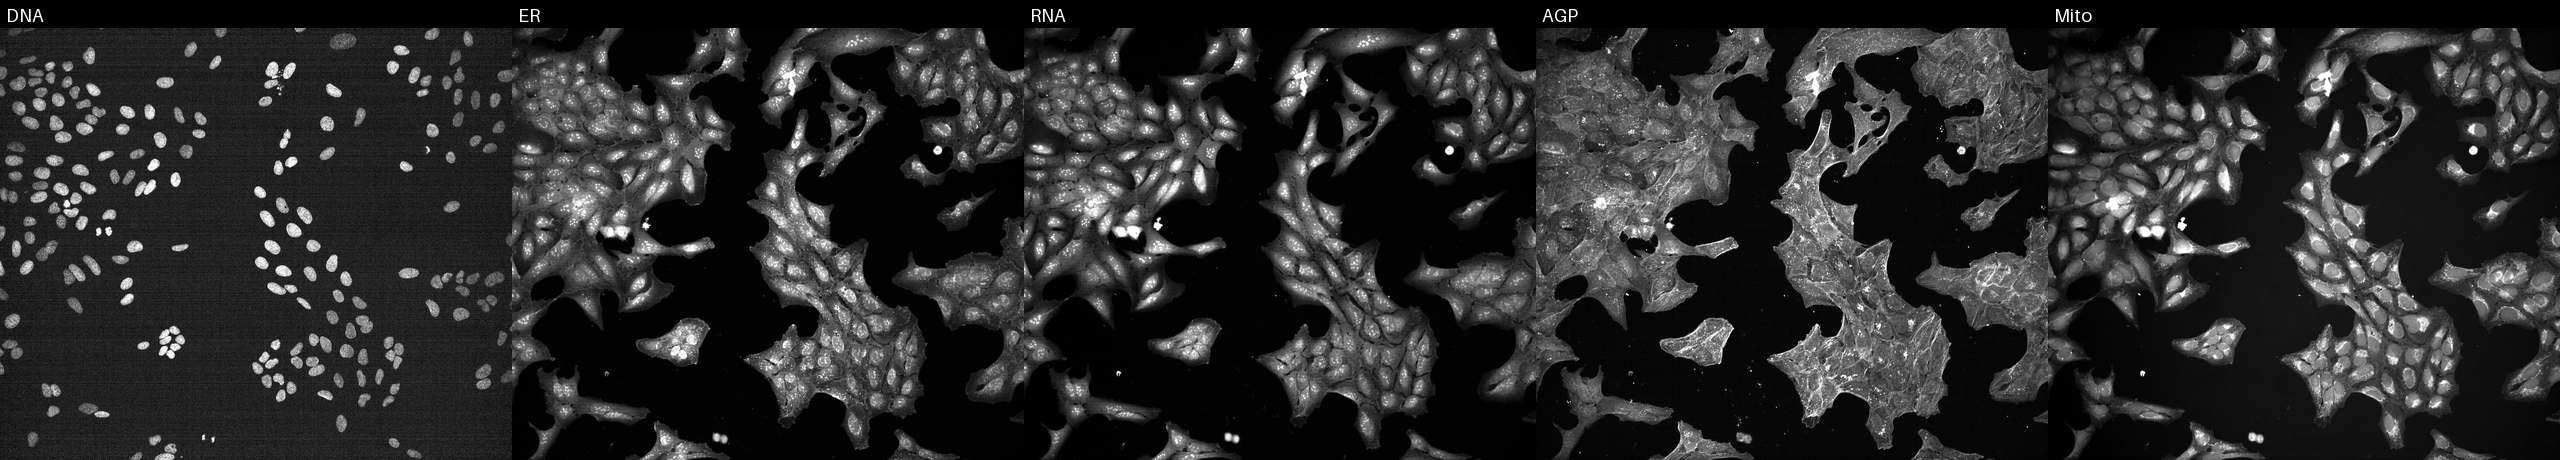
Channels (left→right): DNA, ER, RNA, AGP, and Mito. U2OS osteosarcoma cells exposed to the positive-control compound dexamethasone. Cell Painting assay, JUMP-CP dataset. Source 7, plate CP1-SC1-25, well H24.